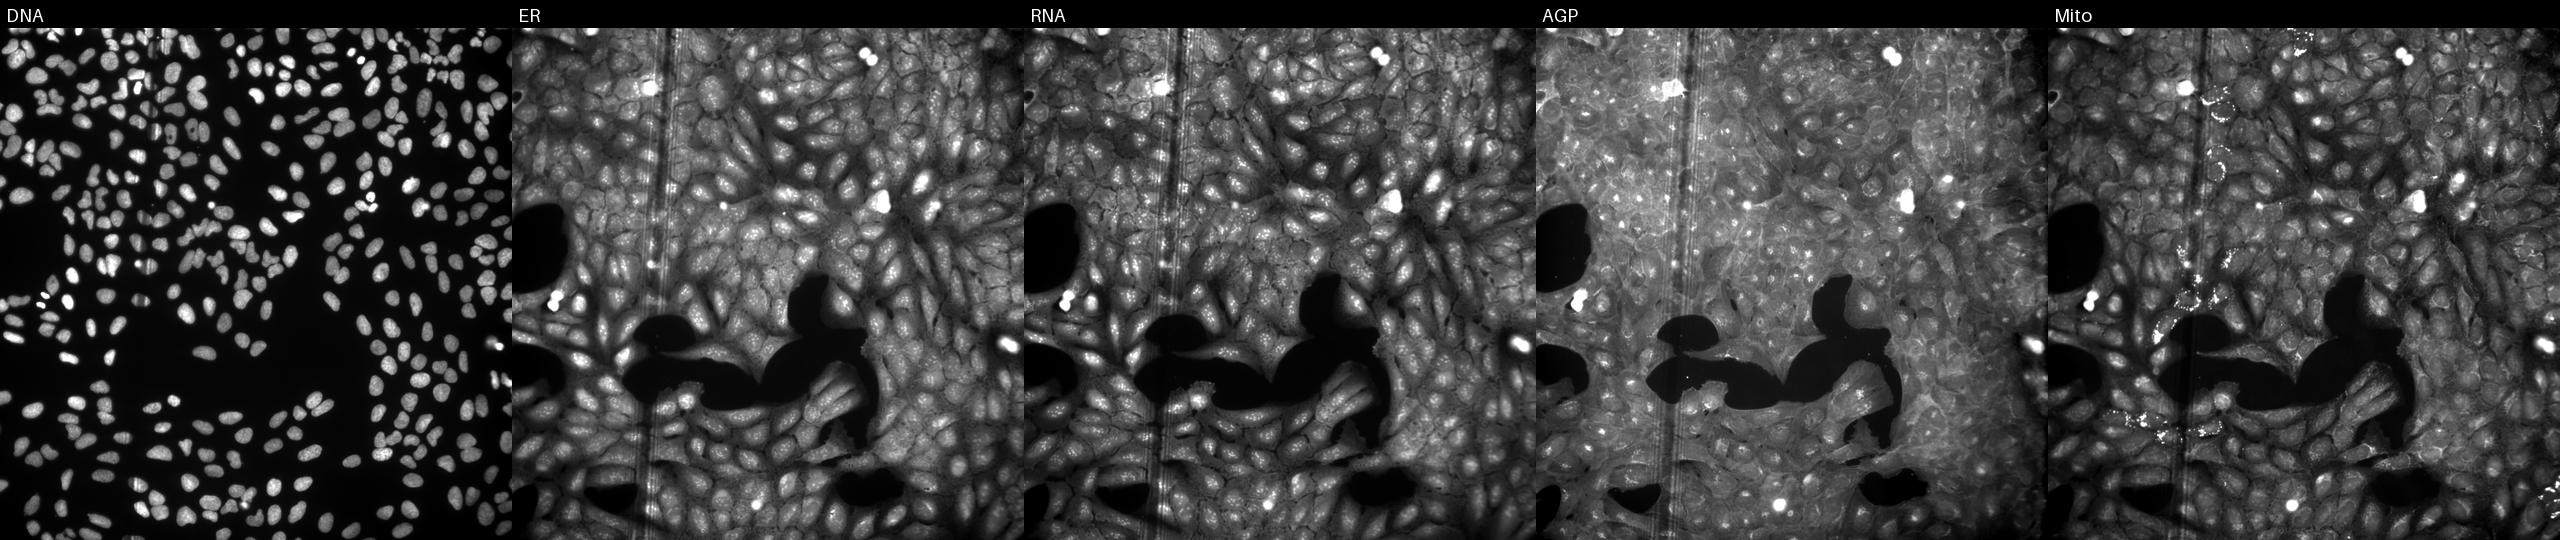
High-content fluorescence microscopy (Cell Painting). Cell line: U2OS. Perturbation: perturbed with a small-molecule compound (InChIKey HDVGDKFHEKMAKO-UHFFFAOYSA-N). The five panels, left to right, show Hoechst 33342, concanavalin A, SYTO 14, phalloidin and WGA, MitoTracker.